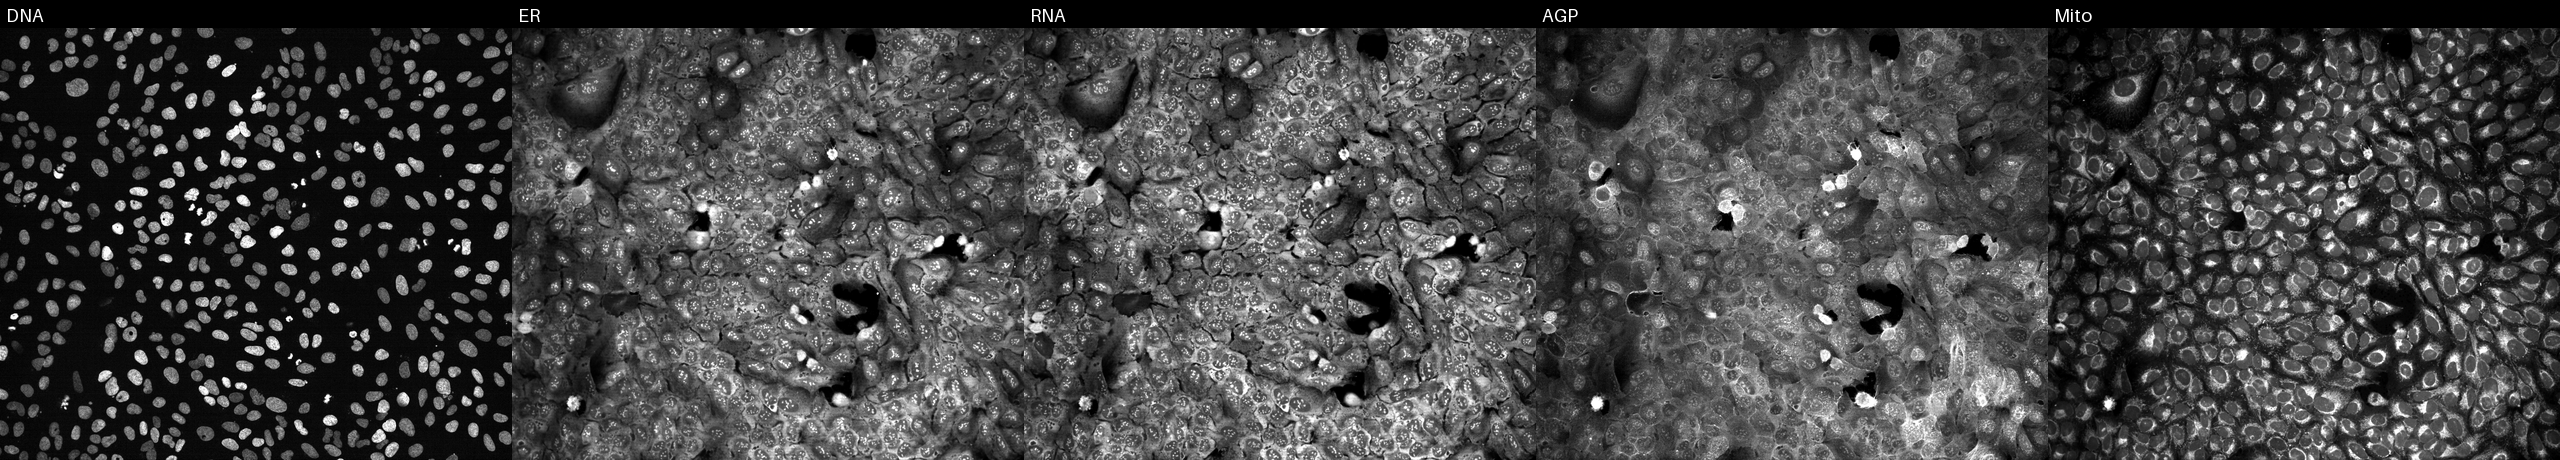
Five-channel Cell Painting image of U2OS cells following CRISPR knockout of PLA2G2D (JUMP id JCP2022_805221). Panels show, left to right, Hoechst 33342, concanavalin A, SYTO 14, phalloidin and WGA, MitoTracker.